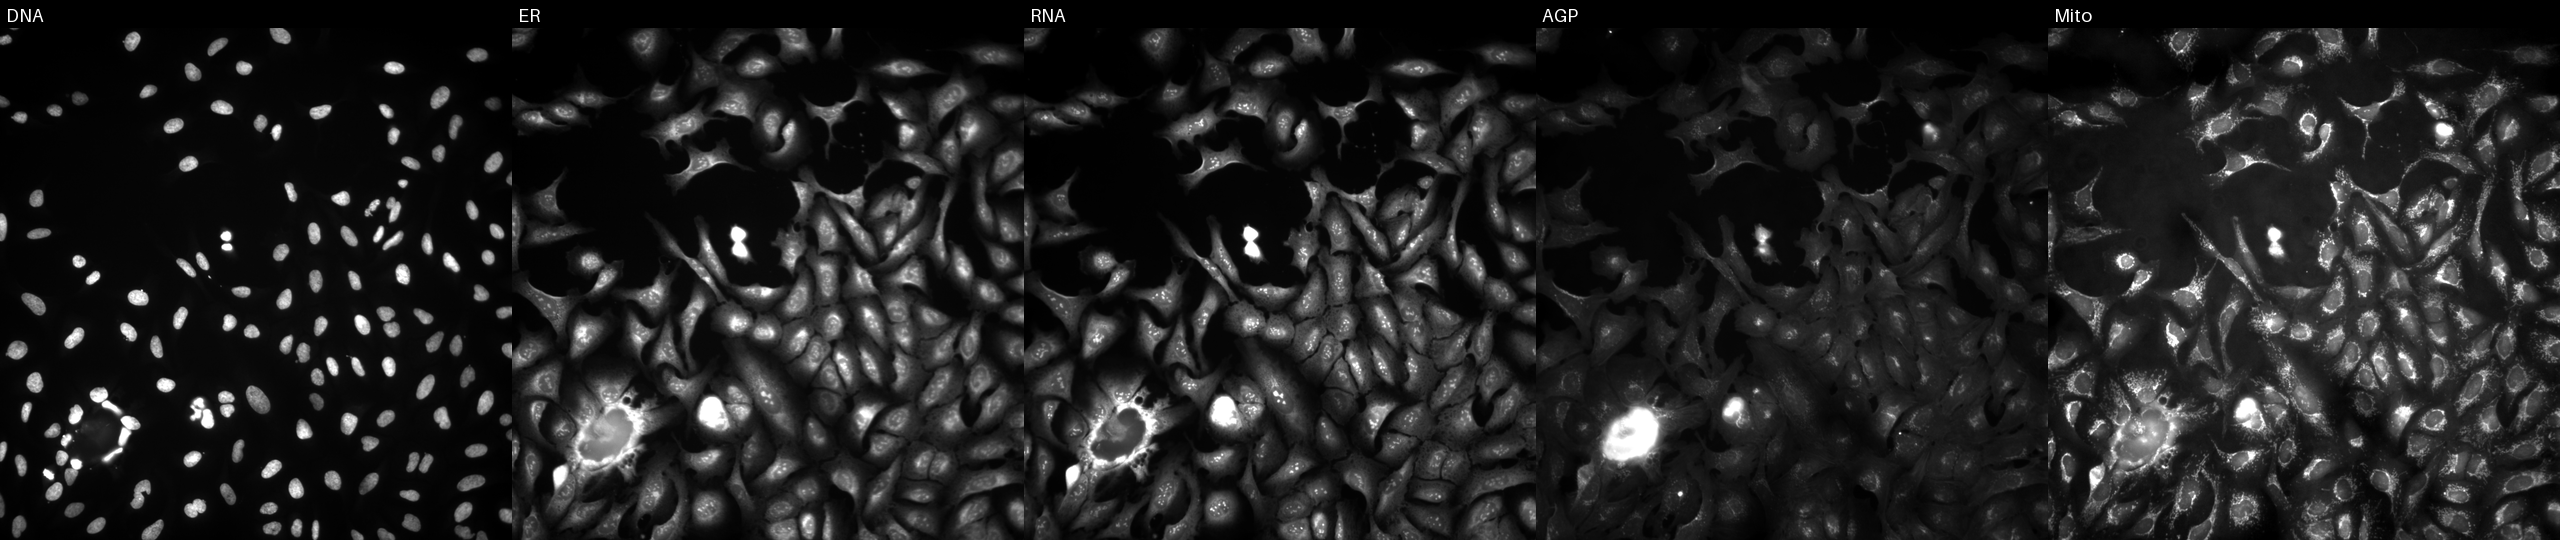
This image strip shows the five Cell Painting channels for a single field of U2OS cells with NLRP12 overexpressed (ORF). The five panels, left to right, show DNA (nuclei); ER (endoplasmic reticulum); RNA (nucleoli and cytoplasmic RNA); AGP (actin cytoskeleton, Golgi, and plasma membrane); Mito (mitochondria). Source 4, plate BR00121543, well G19.